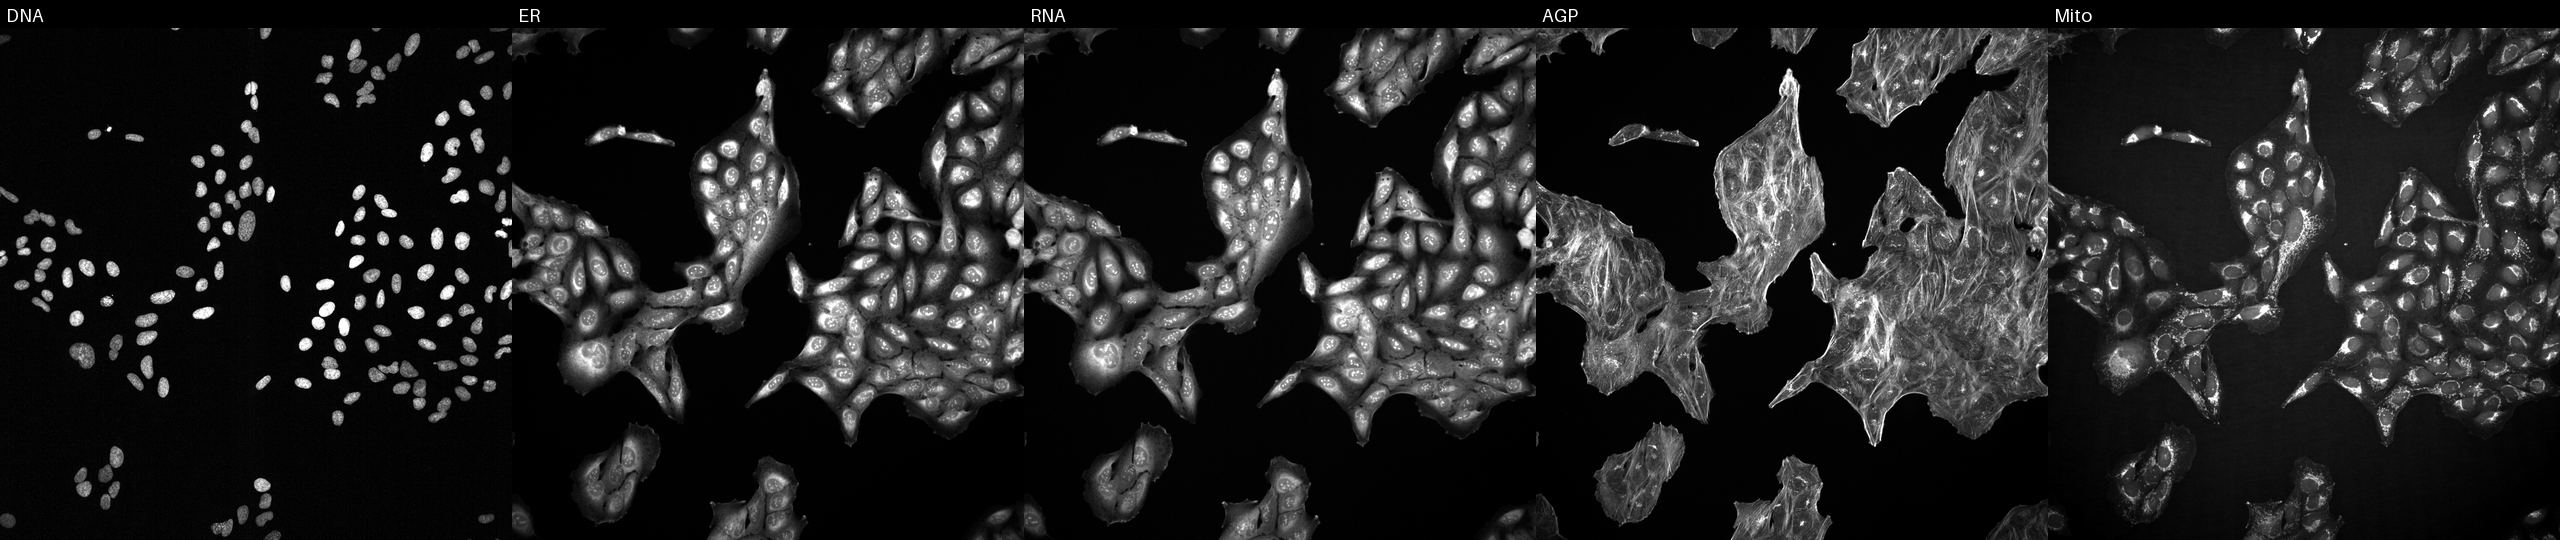
U2OS cells, Cell Painting assay, treated with DMSO vehicle only (negative control) (JUMP id JCP2022_033924). Panels show, left to right, Hoechst 33342, concanavalin A, SYTO 14, phalloidin and WGA, MitoTracker. Each panel is percentile-stretched 16-bit fluorescence. Source 2, plate 1053601756, well I02.